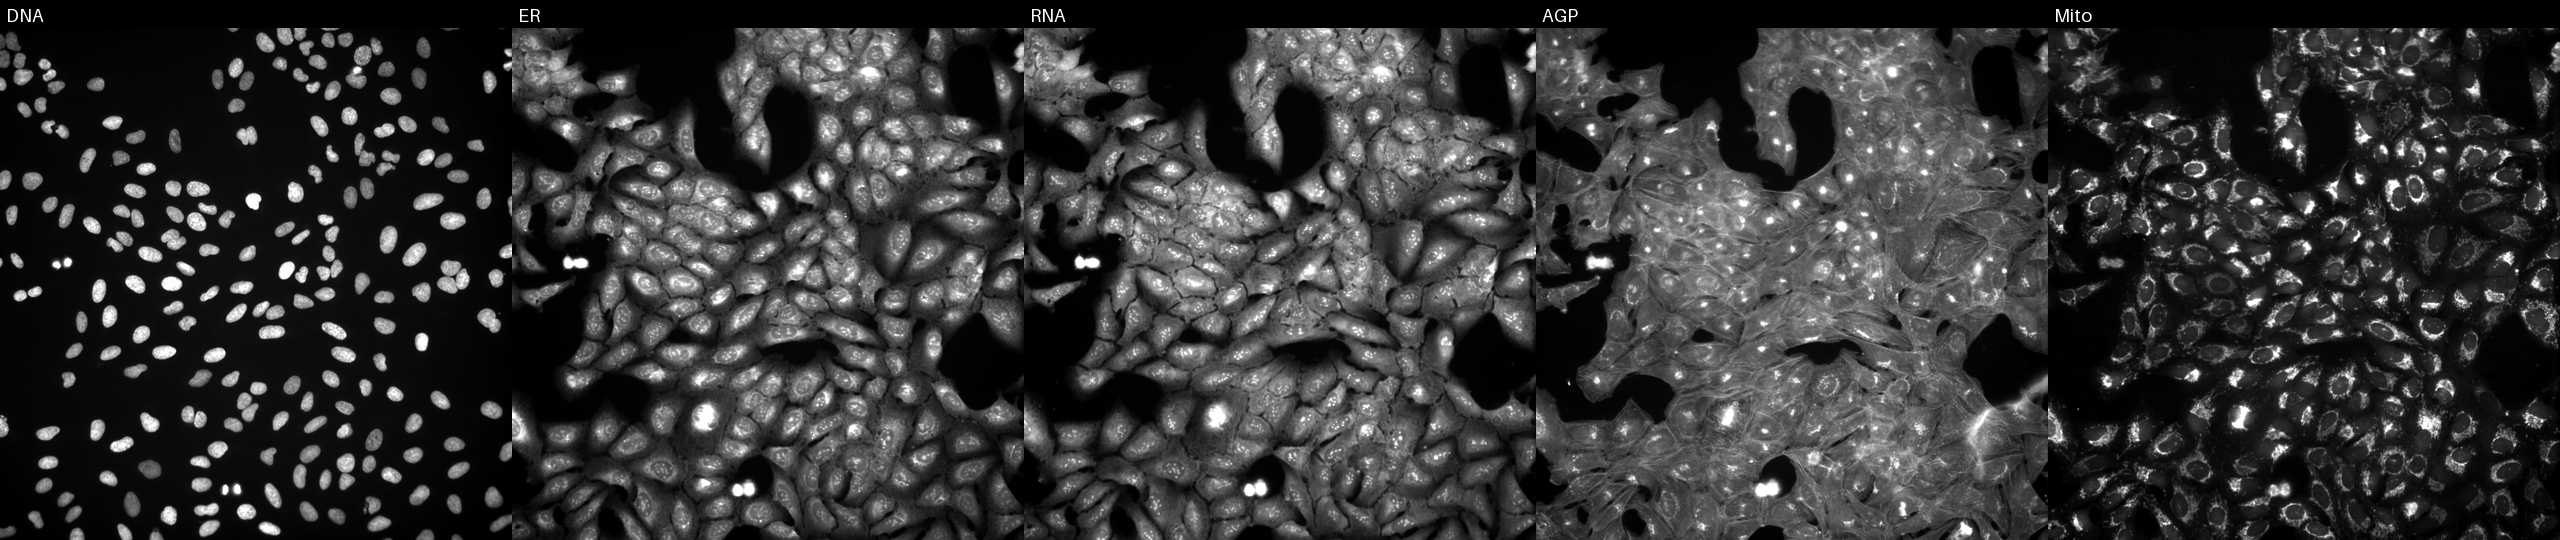
JUMP Cell Painting — COMPOUND plate. U2OS cells perturbed with a small-molecule compound (InChIKey WFVIKMFGKOUFLY-UHFFFAOYSA-N) [SMILES: NS(=O)(=O)c1cccc(NC(=O)CN2CCN(Cc3ccc4c(c3)OCO4)CC2)c1] (JUMP id JCP2022_098482). From left to right: DNA, ER, RNA, AGP, and Mito.